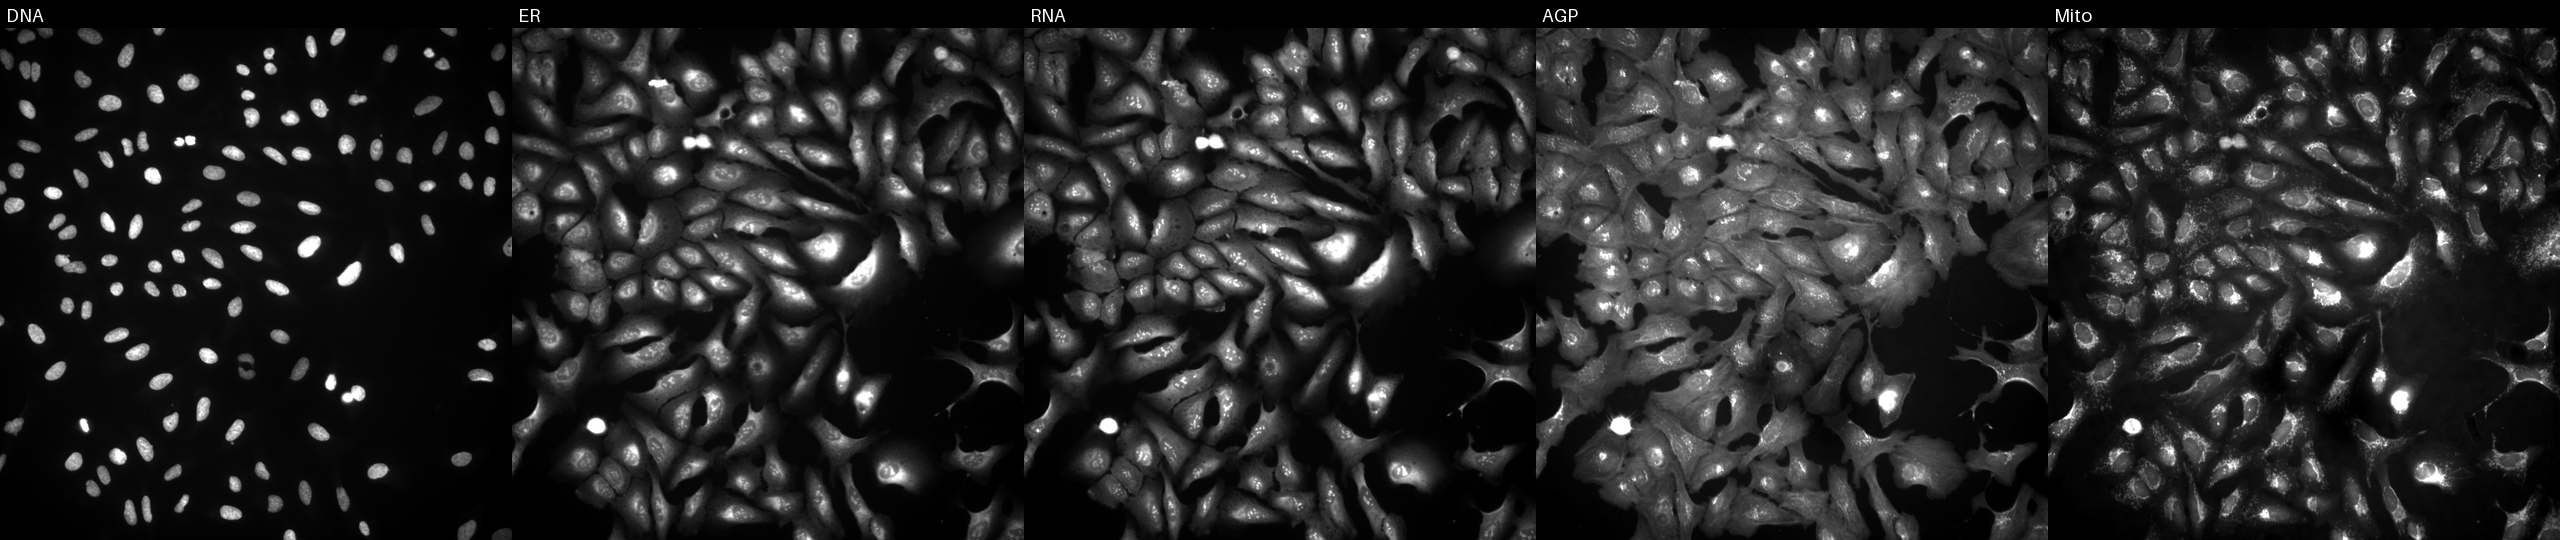
The five panels, left to right, show Hoechst 33342, concanavalin A, SYTO 14, phalloidin and WGA, MitoTracker. U2OS osteosarcoma cells with TRPC1 overexpressed (ORF). Cell Painting assay, JUMP-CP dataset.